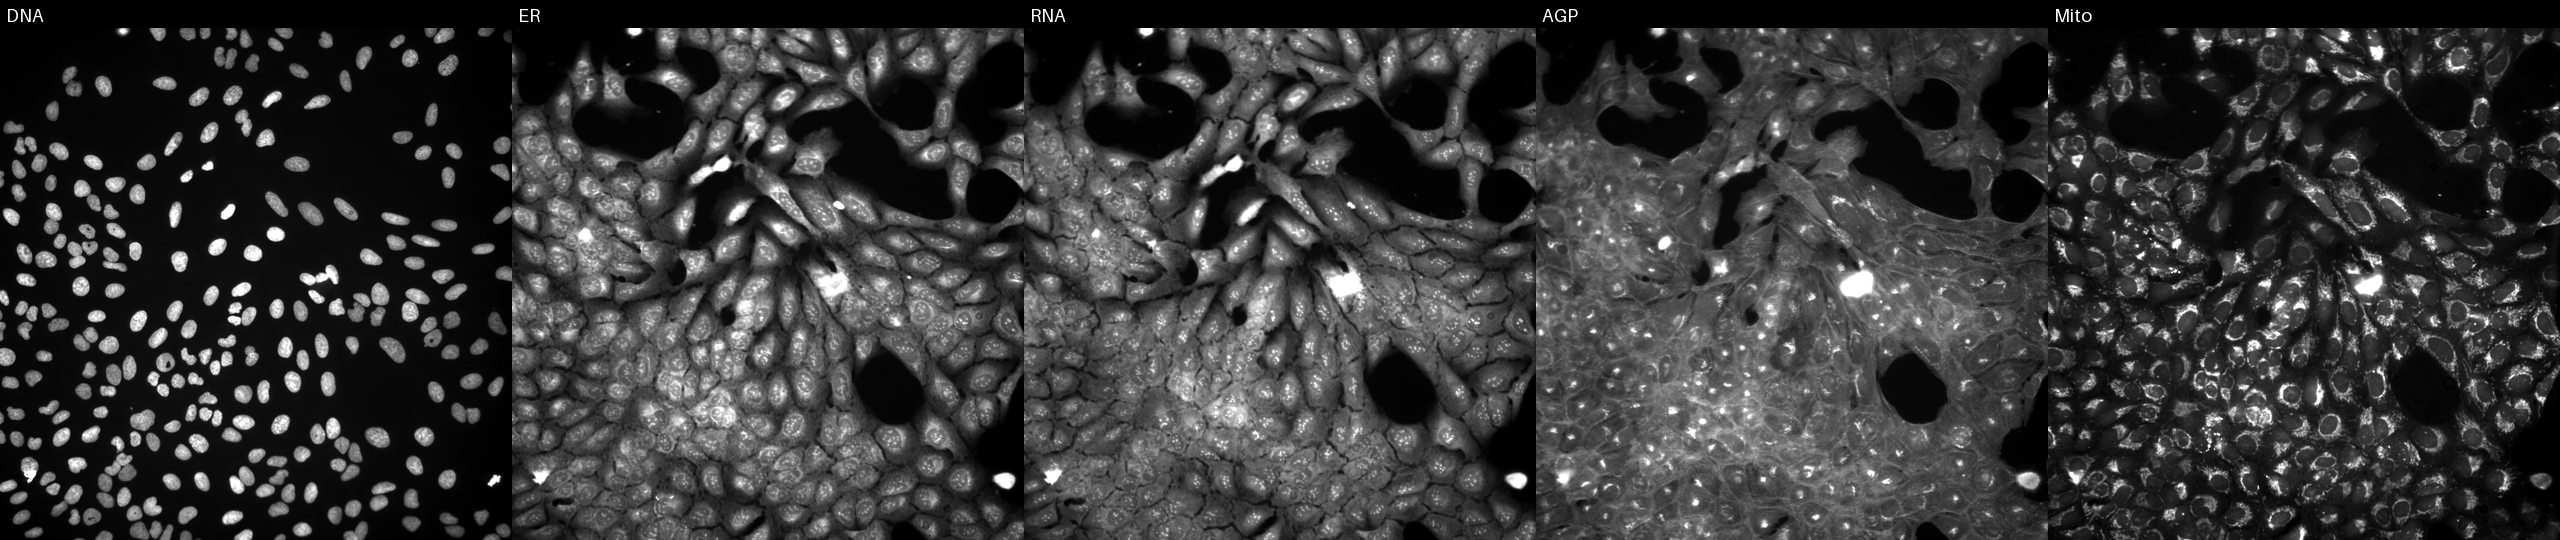
From left to right: DNA, ER, RNA, AGP, and Mito. U2OS osteosarcoma cells treated with a small-molecule compound (InChIKey ZQPXNYLXYNRFNP-UHFFFAOYSA-N). Cell Painting assay, JUMP-CP dataset. Source 3, plate JCPQC052, well C14.